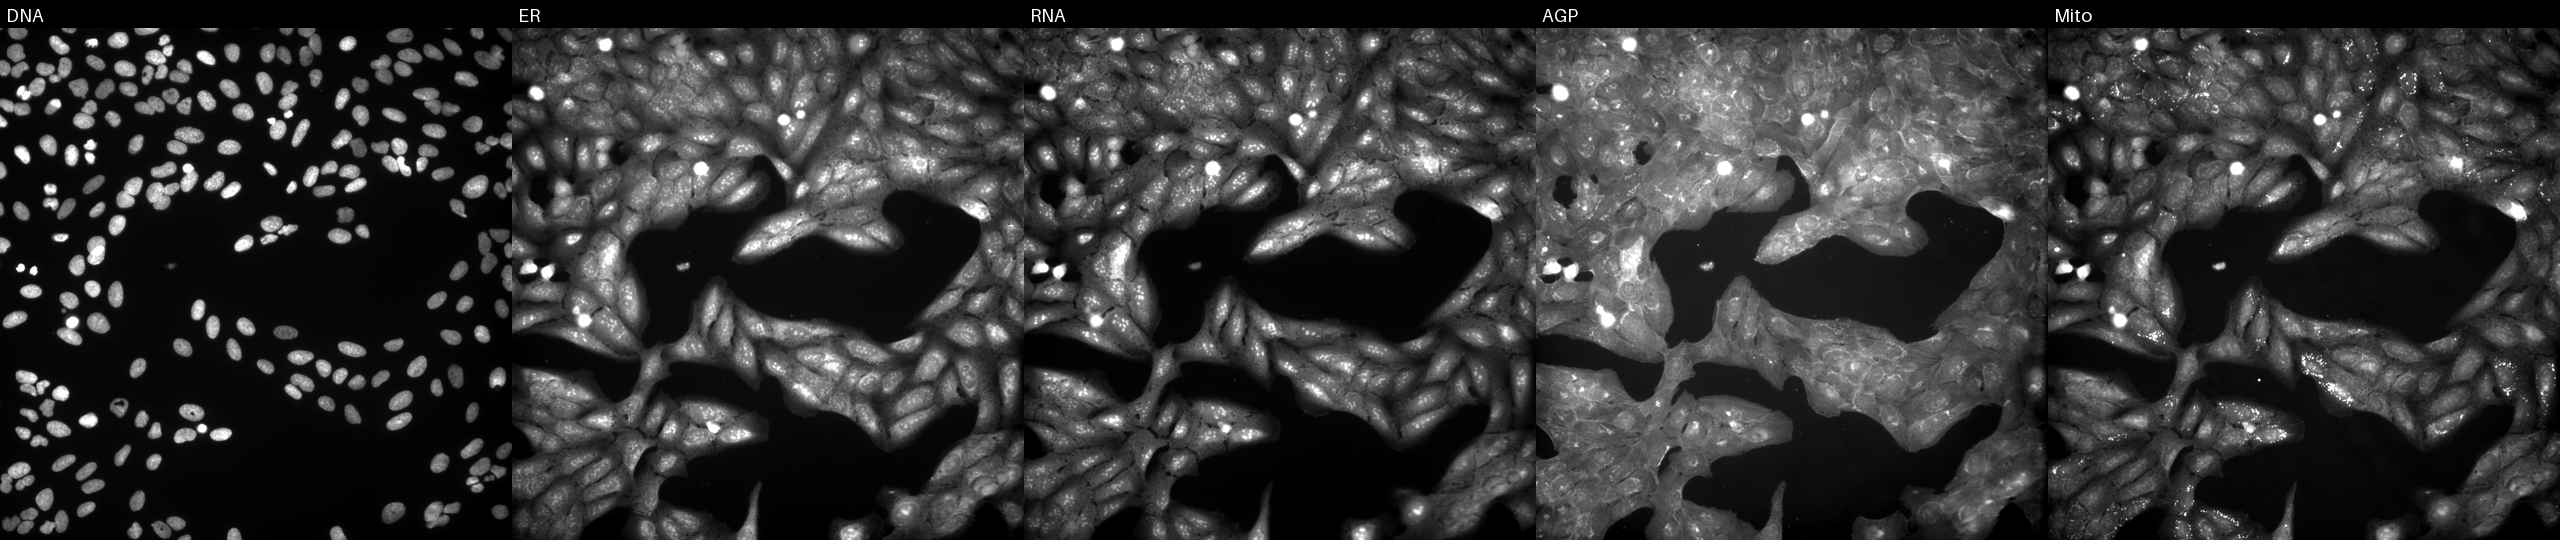
High-content fluorescence microscopy (Cell Painting). Cell line: U2OS. Perturbation: treated with a small-molecule compound (InChIKey TZPKUYDXEWNSDK-UHFFFAOYSA-N). Panels show, left to right, DNA, ER, RNA, AGP, and Mito. Source 9, plate GR00003381, well N36.